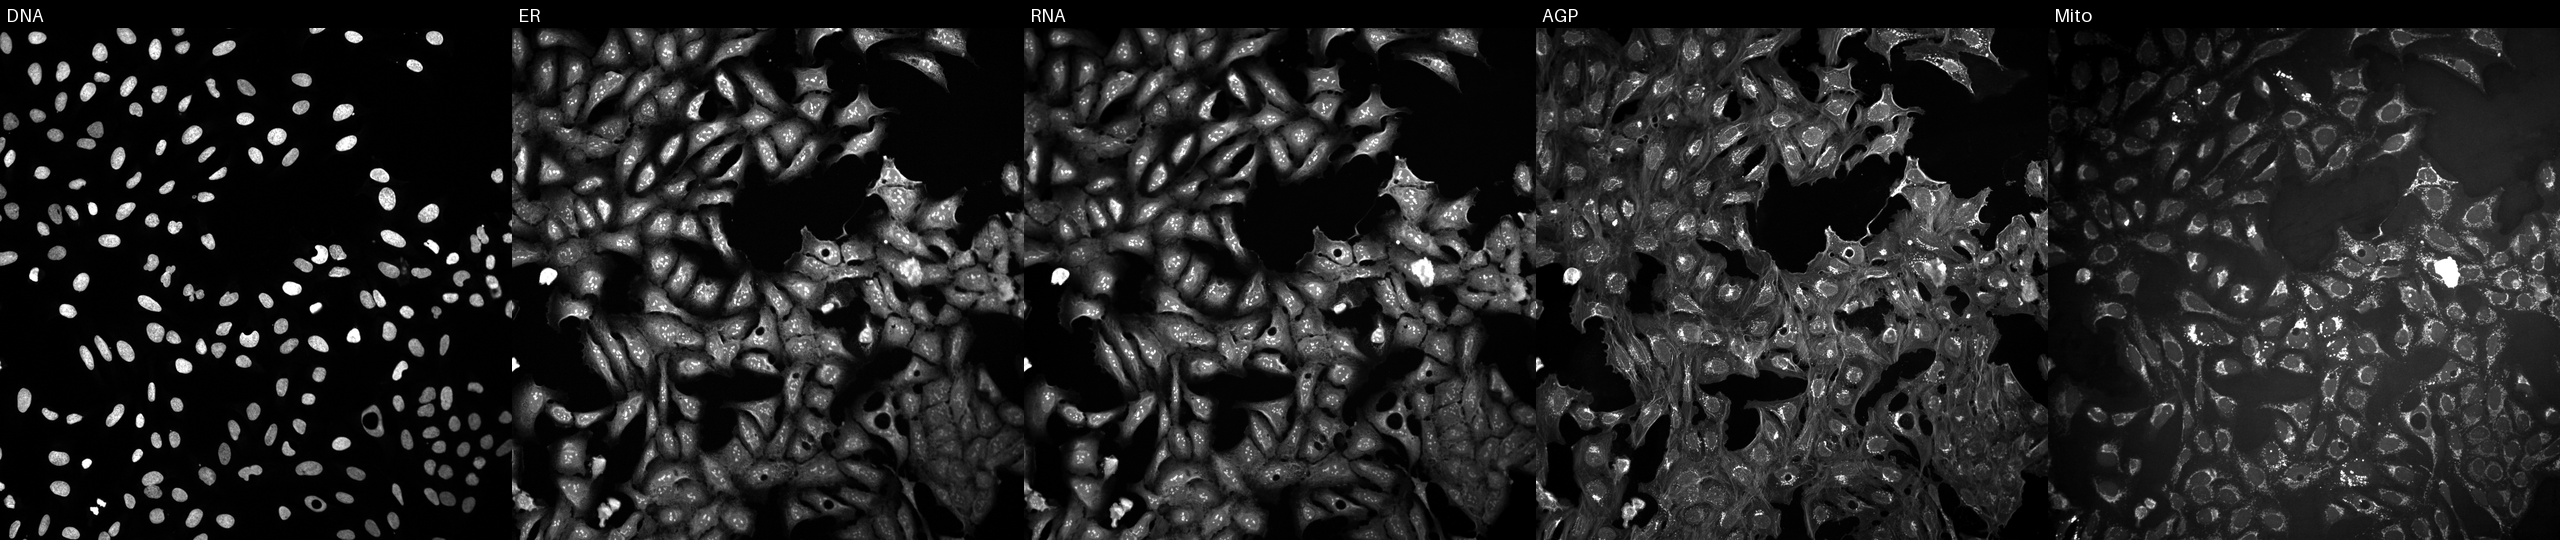
This image strip shows the five Cell Painting channels for a single field of U2OS cells treated with a small-molecule compound (JUMP id JCP2022_015544). Panels show, left to right, DNA (nuclei); ER (endoplasmic reticulum); RNA (nucleoli and cytoplasmic RNA); AGP (actin cytoskeleton, Golgi, and plasma membrane); Mito (mitochondria).